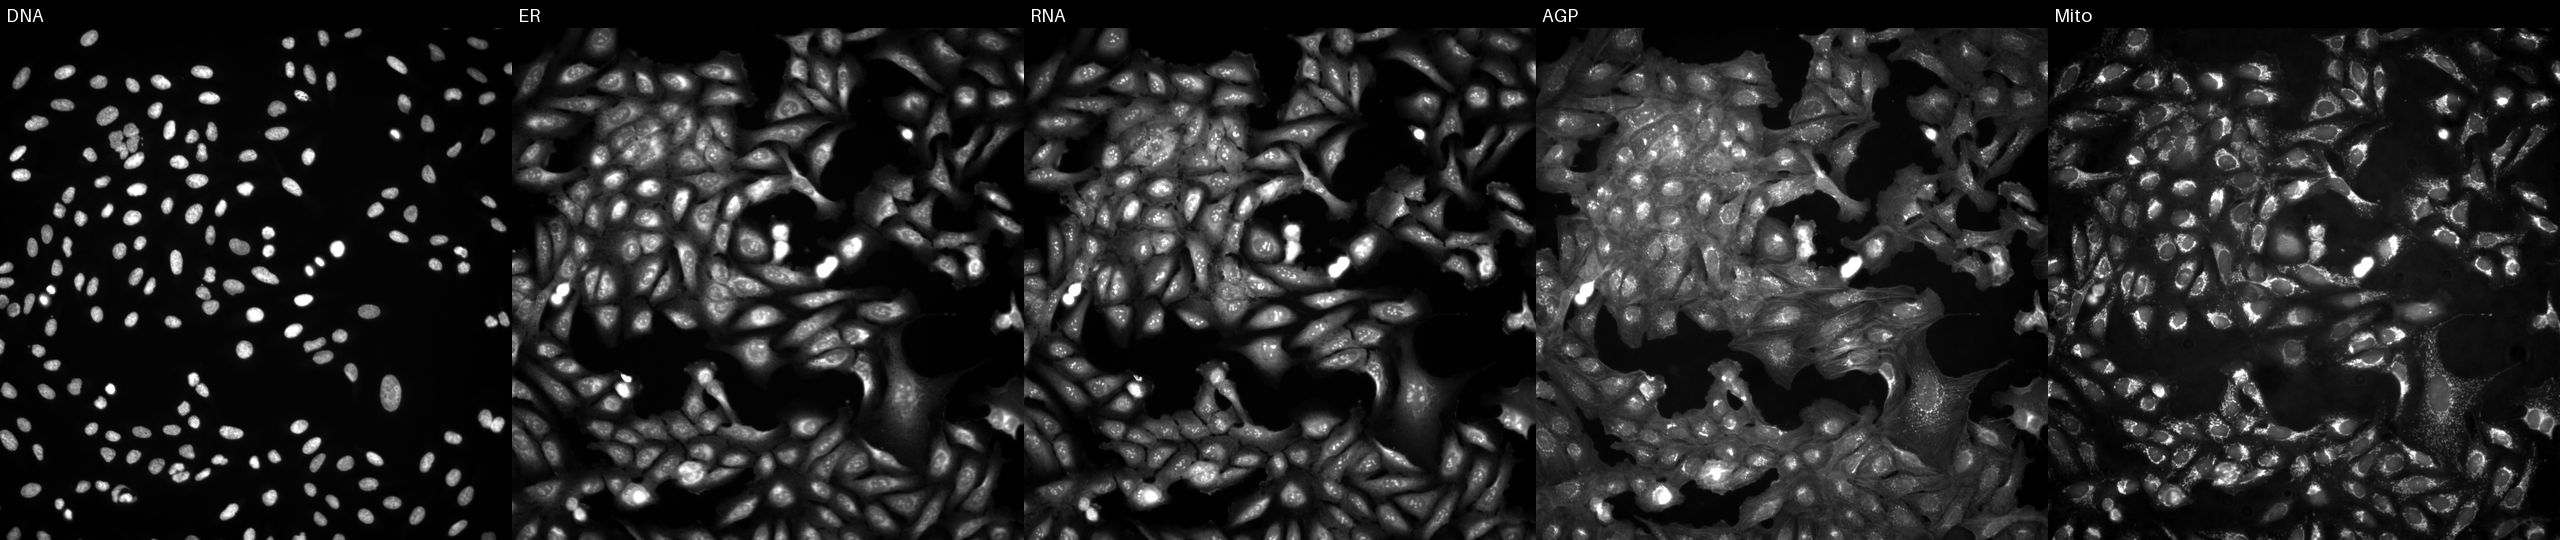
This image strip shows the five Cell Painting channels for a single field of U2OS cells untreated (empty-well control) (JUMP id JCP2022_999999). Panels show, left to right, Hoechst 33342, concanavalin A, SYTO 14, phalloidin and WGA, MitoTracker.